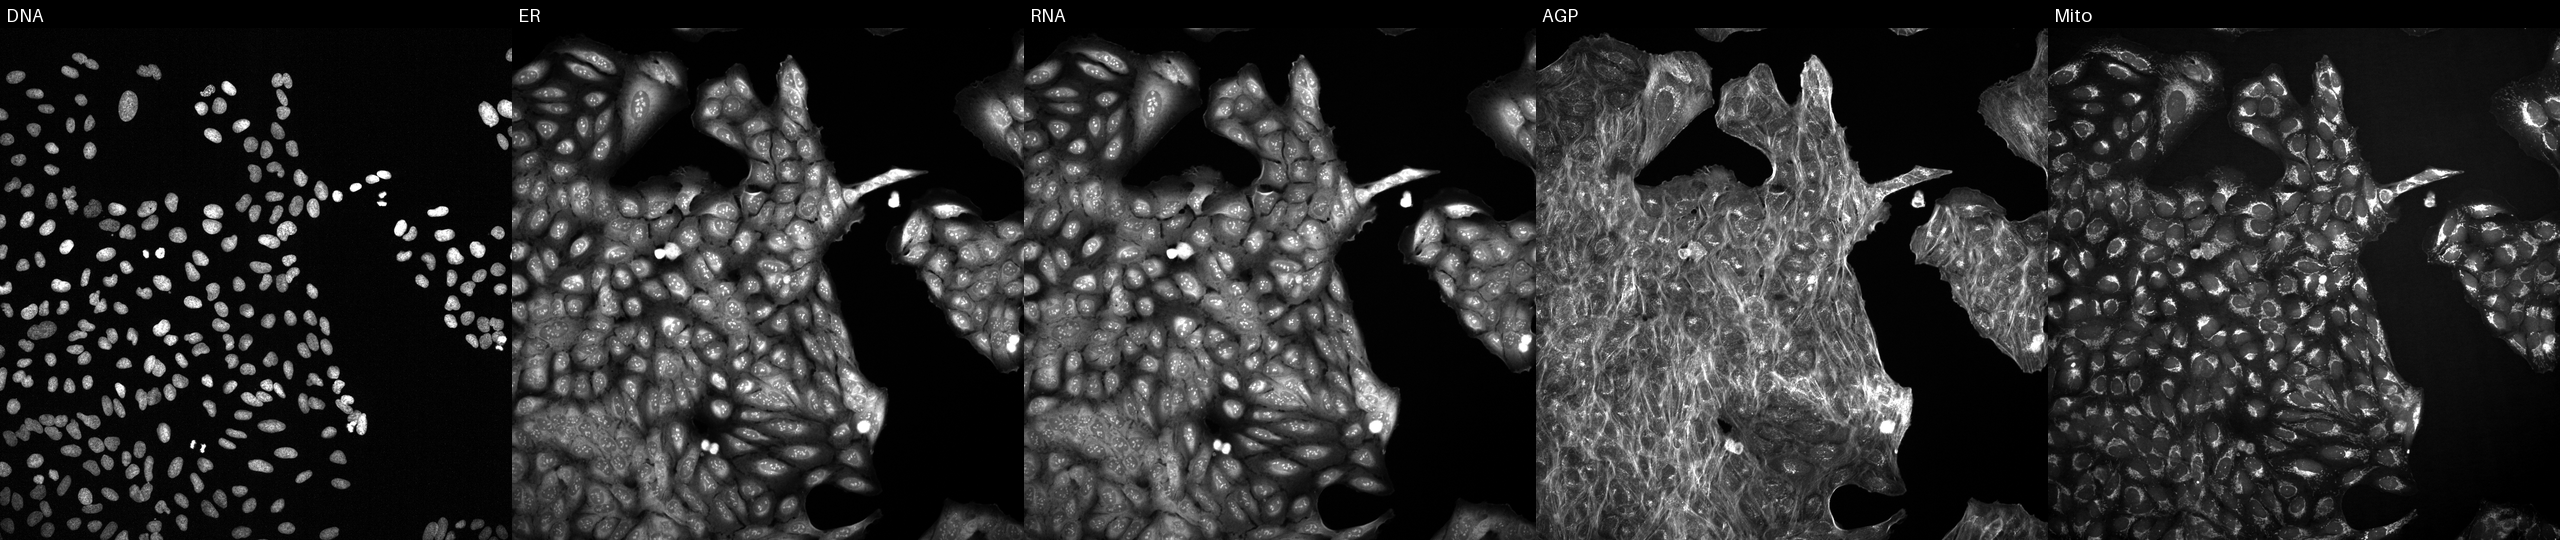
The five panels, left to right, show DNA, ER, RNA, AGP, and Mito. U2OS osteosarcoma cells with an unidentified perturbation (not annotated in JUMP metadata). Cell Painting assay, JUMP-CP dataset. Source 2, plate 1053601756, well B05.